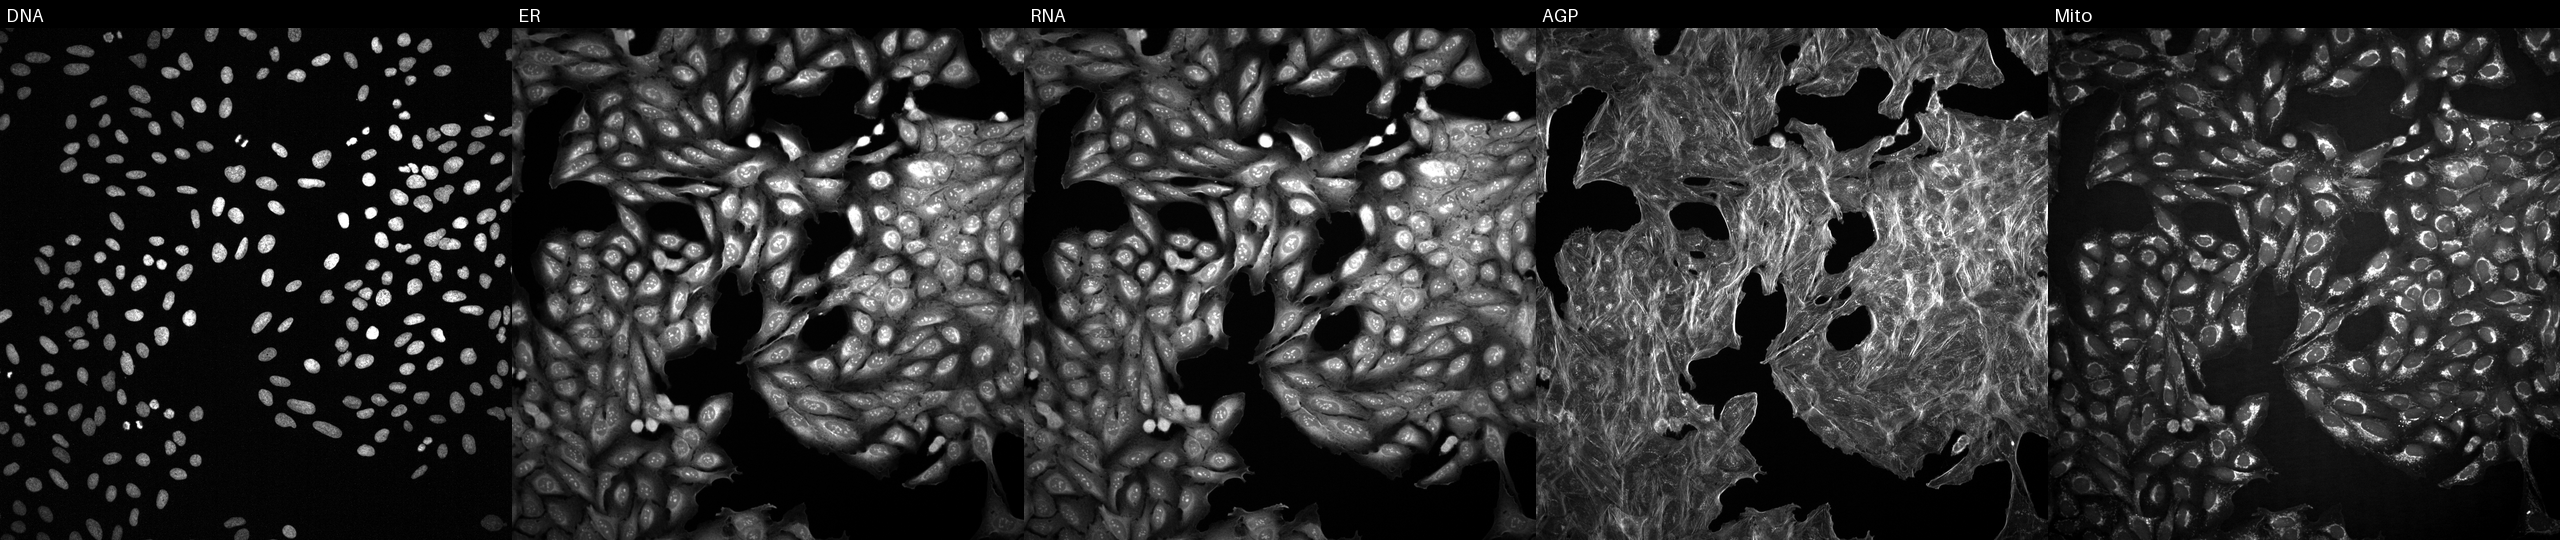
High-content fluorescence microscopy (Cell Painting). Cell line: U2OS. Perturbation: treated with DMSO vehicle only (negative control) (JUMP id JCP2022_033924). Channels (left→right): DNA (nuclei); ER (endoplasmic reticulum); RNA (nucleoli and cytoplasmic RNA); AGP (actin cytoskeleton, Golgi, and plasma membrane); Mito (mitochondria).